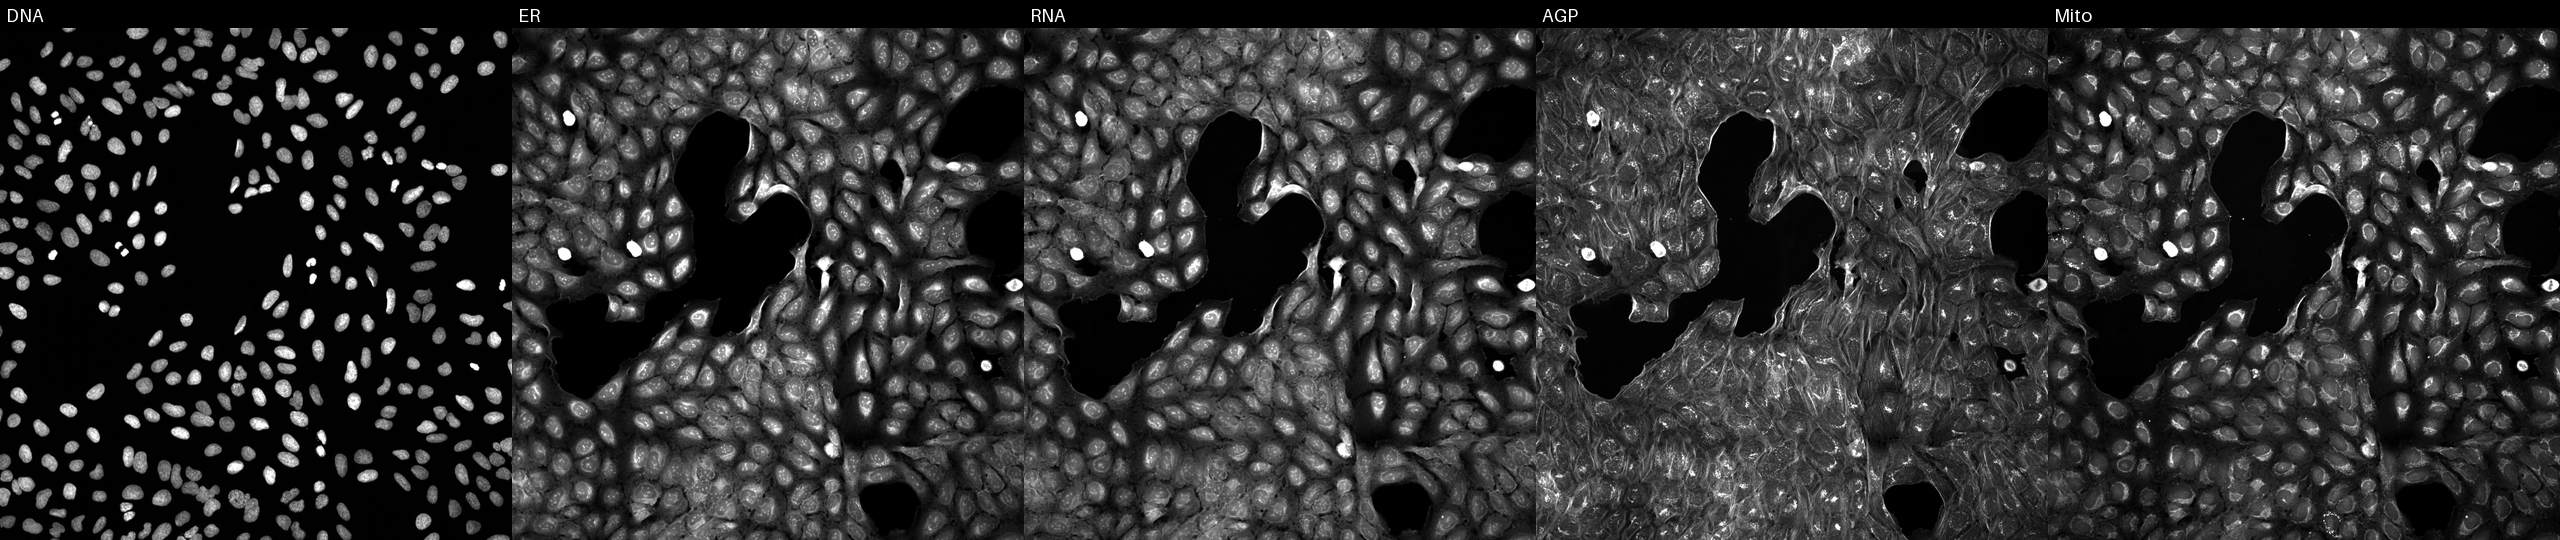
From left to right: DNA, ER, RNA, AGP, and Mito. U2OS osteosarcoma cells exposed to a small-molecule compound (InChIKey OLEFACBZOUSONE-UHFFFAOYSA-N) (JUMP id JCP2022_064514). Cell Painting assay, JUMP-CP dataset.